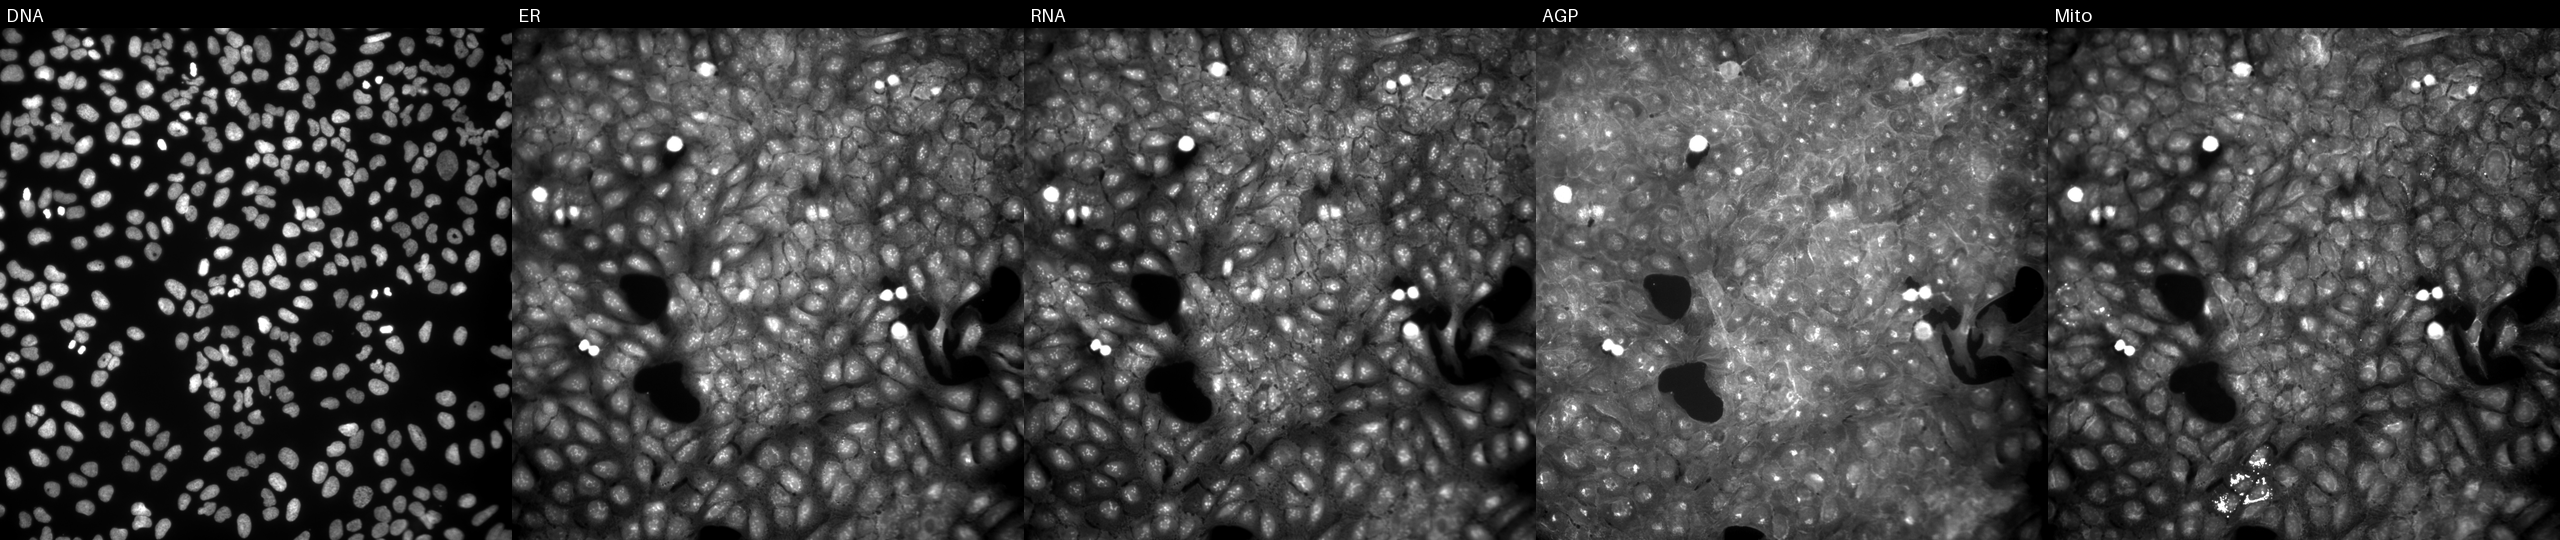
High-content fluorescence microscopy (Cell Painting). Cell line: U2OS. Perturbation: treated with a small-molecule compound (InChIKey QUWNRNGWDDNUFU-UHFFFAOYSA-N) (JUMP id JCP2022_076036). Panels show, left to right, DNA (nuclei); ER (endoplasmic reticulum); RNA (nucleoli and cytoplasmic RNA); AGP (actin cytoskeleton, Golgi, and plasma membrane); Mito (mitochondria). Source 9, plate GR00003382, well O42.